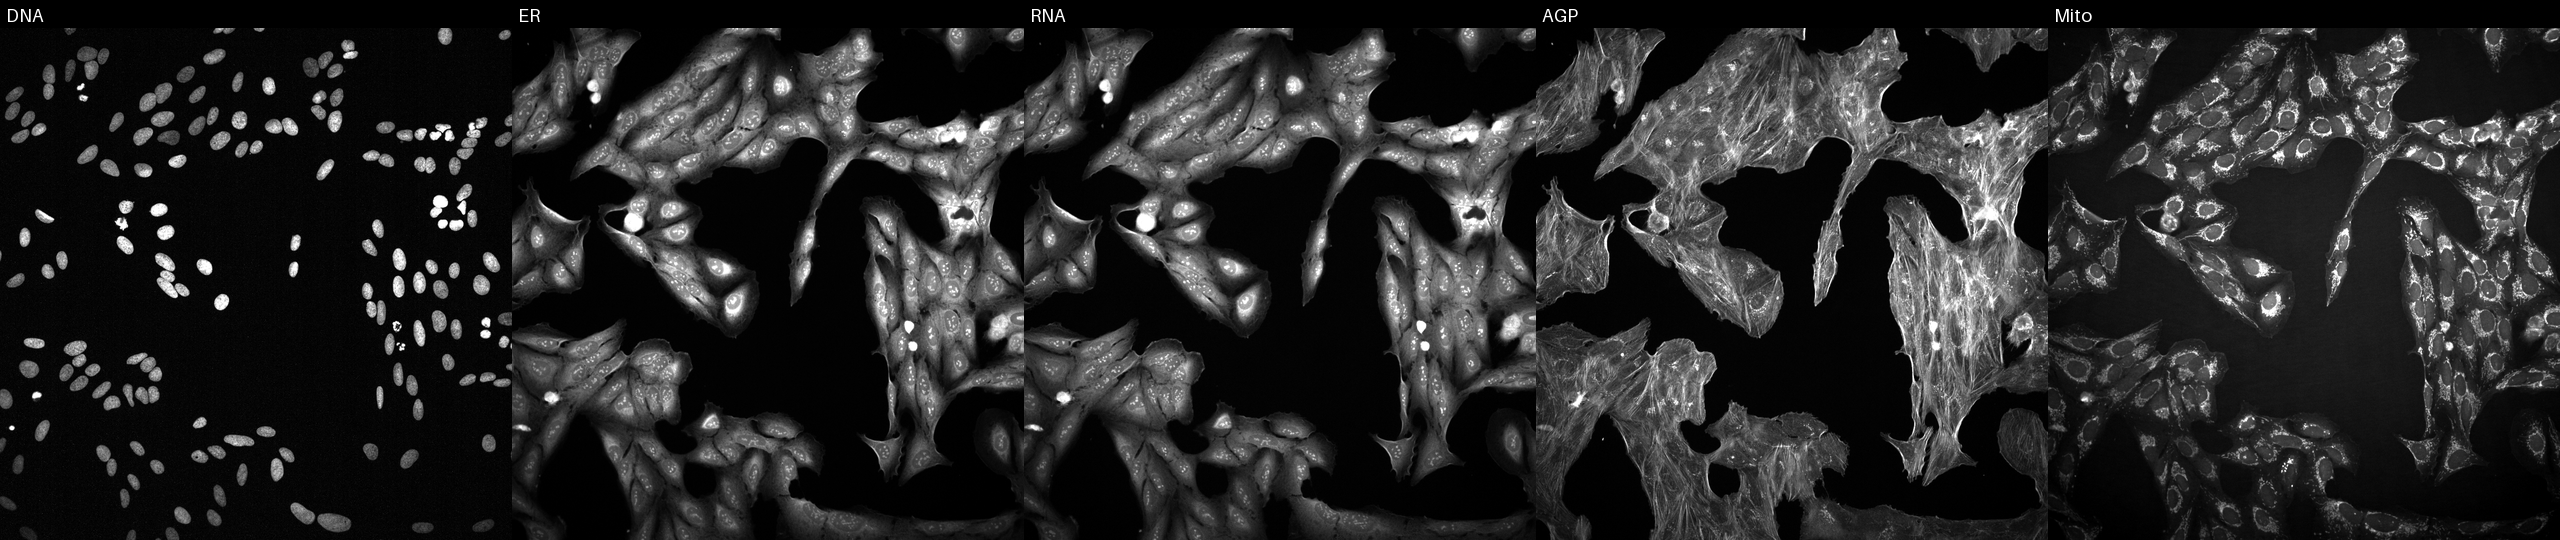
This image strip shows the five Cell Painting channels for a single field of U2OS cells exposed to a small-molecule compound (InChIKey BLVQHYHDYFTPDV-UHFFFAOYSA-N) [SMILES: Nc1cc(F)ccc1NC(=O)C=Cc1cnn(CC=Cc2ccccc2)c1] (JUMP id JCP2022_007175). From left to right: Hoechst 33342, concanavalin A, SYTO 14, phalloidin and WGA, MitoTracker. Source 2, plate 1053600674, well N04.